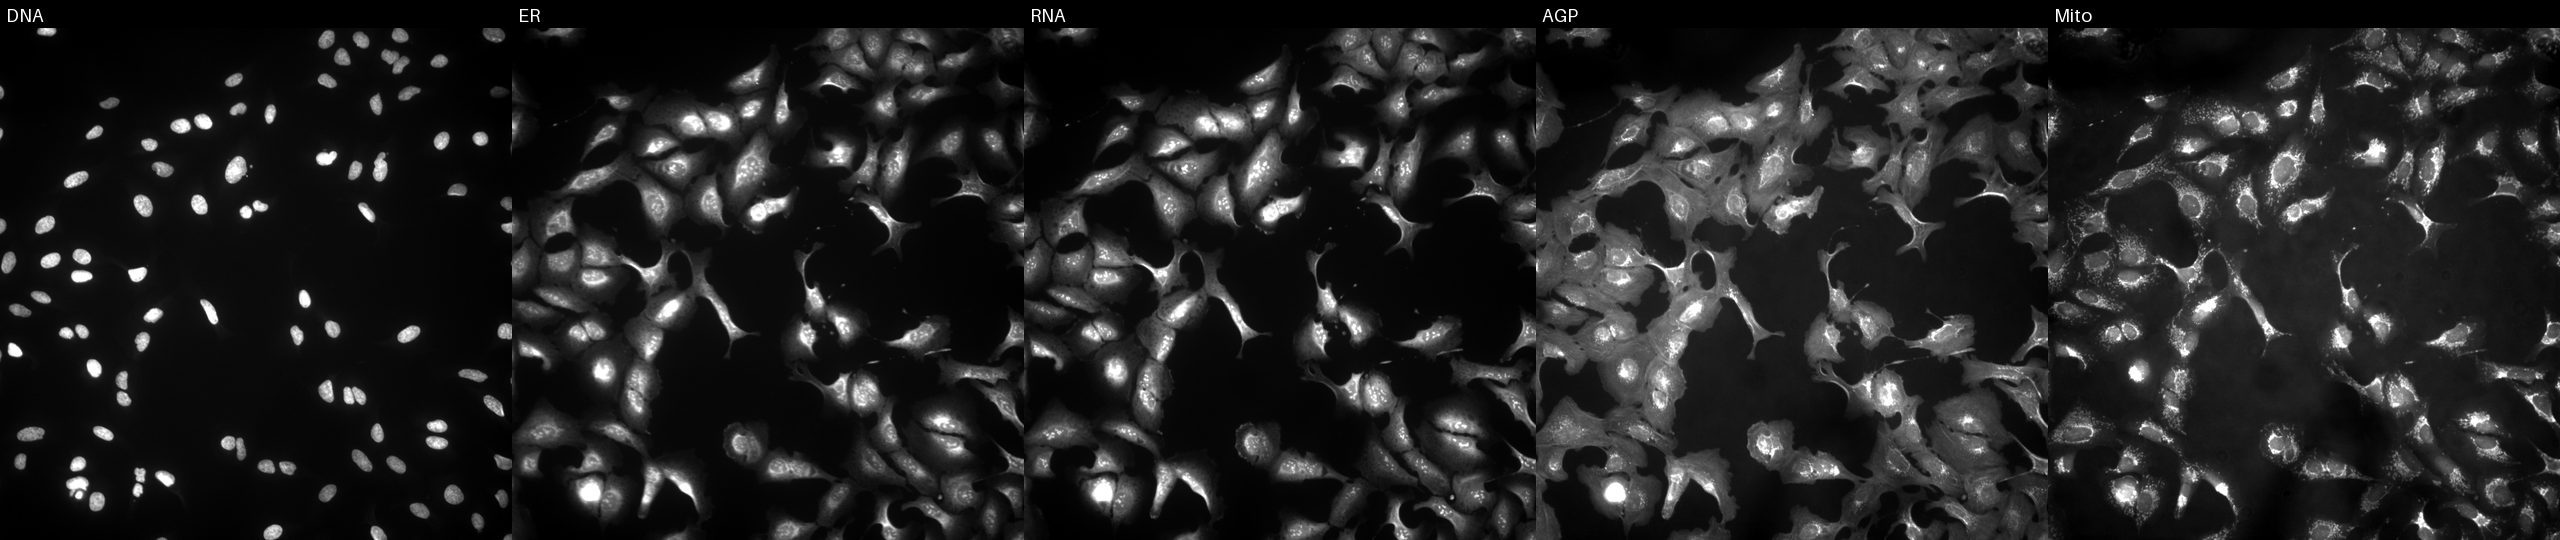
High-content fluorescence microscopy (Cell Painting). Cell line: U2OS. Perturbation: transduced with an ORF construct for KANSL1. From left to right: Hoechst 33342, concanavalin A, SYTO 14, phalloidin and WGA, MitoTracker.